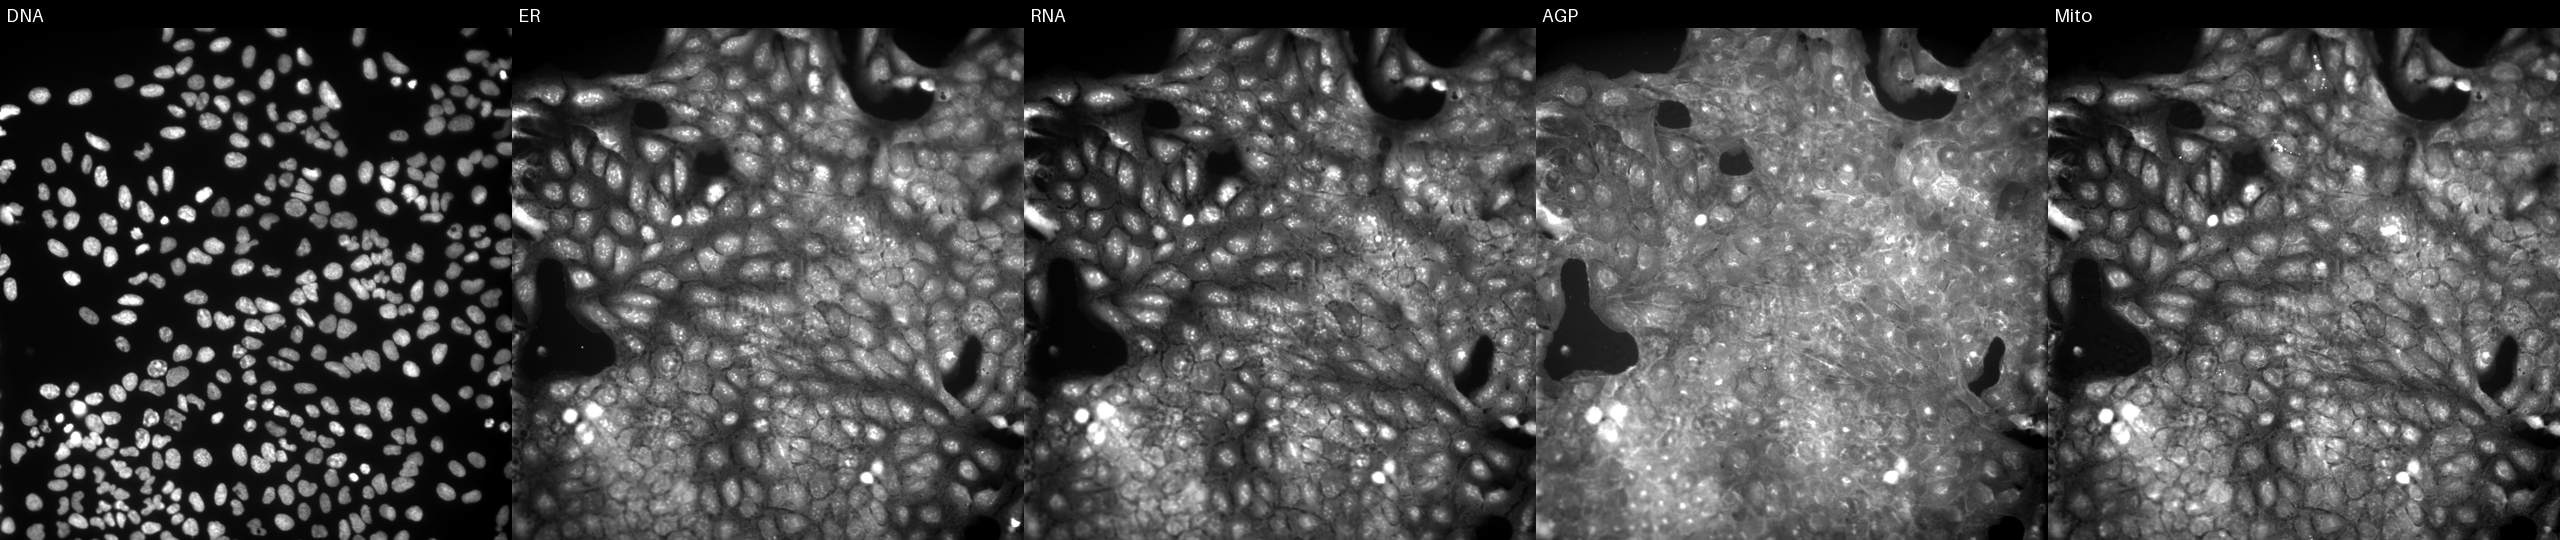
This image strip shows the five Cell Painting channels for a single field of U2OS cells treated with a small-molecule compound (InChIKey CTGDHIGQLFRLKR-UHFFFAOYSA-N). From left to right: DNA, ER, RNA, AGP, and Mito. Source 9, plate GR00003382, well AD09.